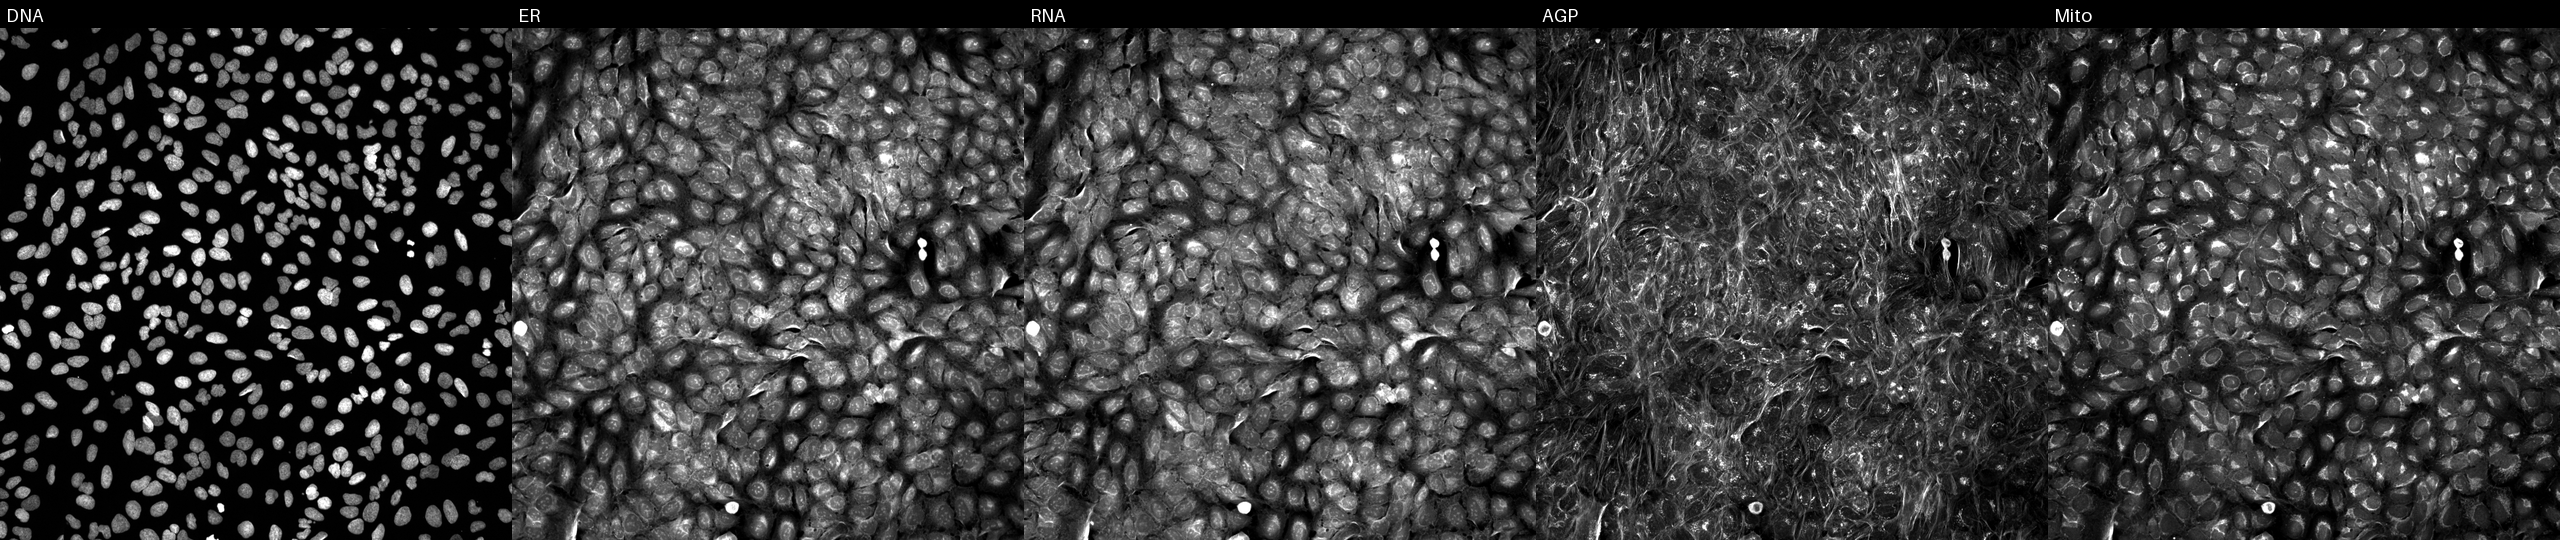
High-content fluorescence microscopy (Cell Painting). Cell line: U2OS. Perturbation: treated with DMSO vehicle only (negative control) (JUMP id JCP2022_033924). From left to right: DNA (nuclei); ER (endoplasmic reticulum); RNA (nucleoli and cytoplasmic RNA); AGP (actin cytoskeleton, Golgi, and plasma membrane); Mito (mitochondria).